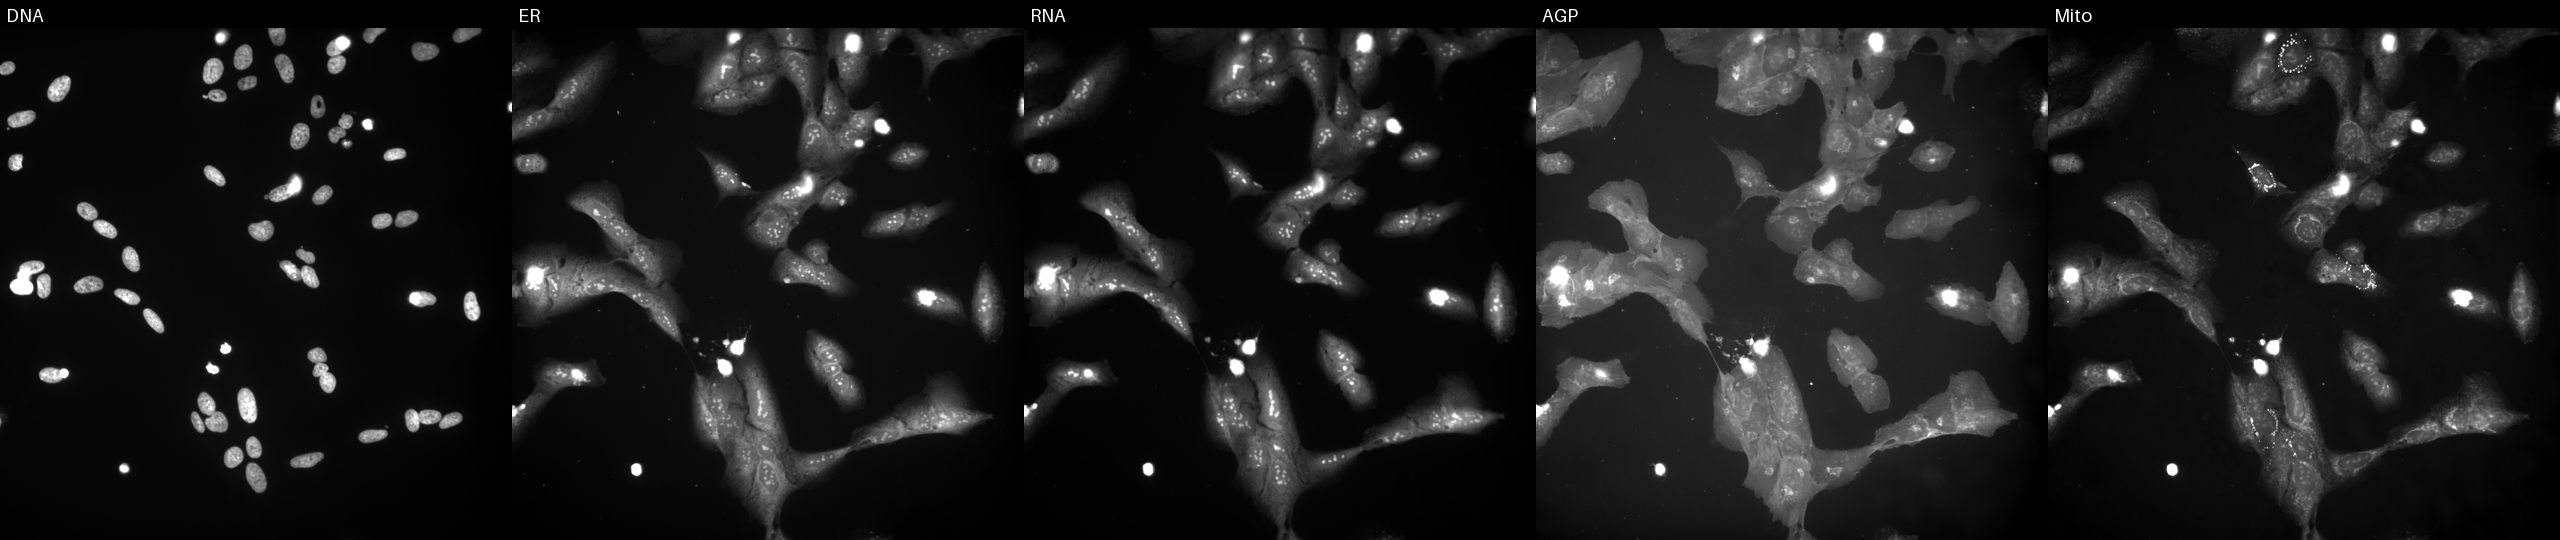
The five panels, left to right, show DNA (nuclei); ER (endoplasmic reticulum); RNA (nucleoli and cytoplasmic RNA); AGP (actin cytoskeleton, Golgi, and plasma membrane); Mito (mitochondria). U2OS osteosarcoma cells perturbed with a small-molecule compound (InChIKey BIDRDWOISBHOOP-UHFFFAOYSA-N). Cell Painting assay, JUMP-CP dataset. Source 9, plate GR00003382, well F38.